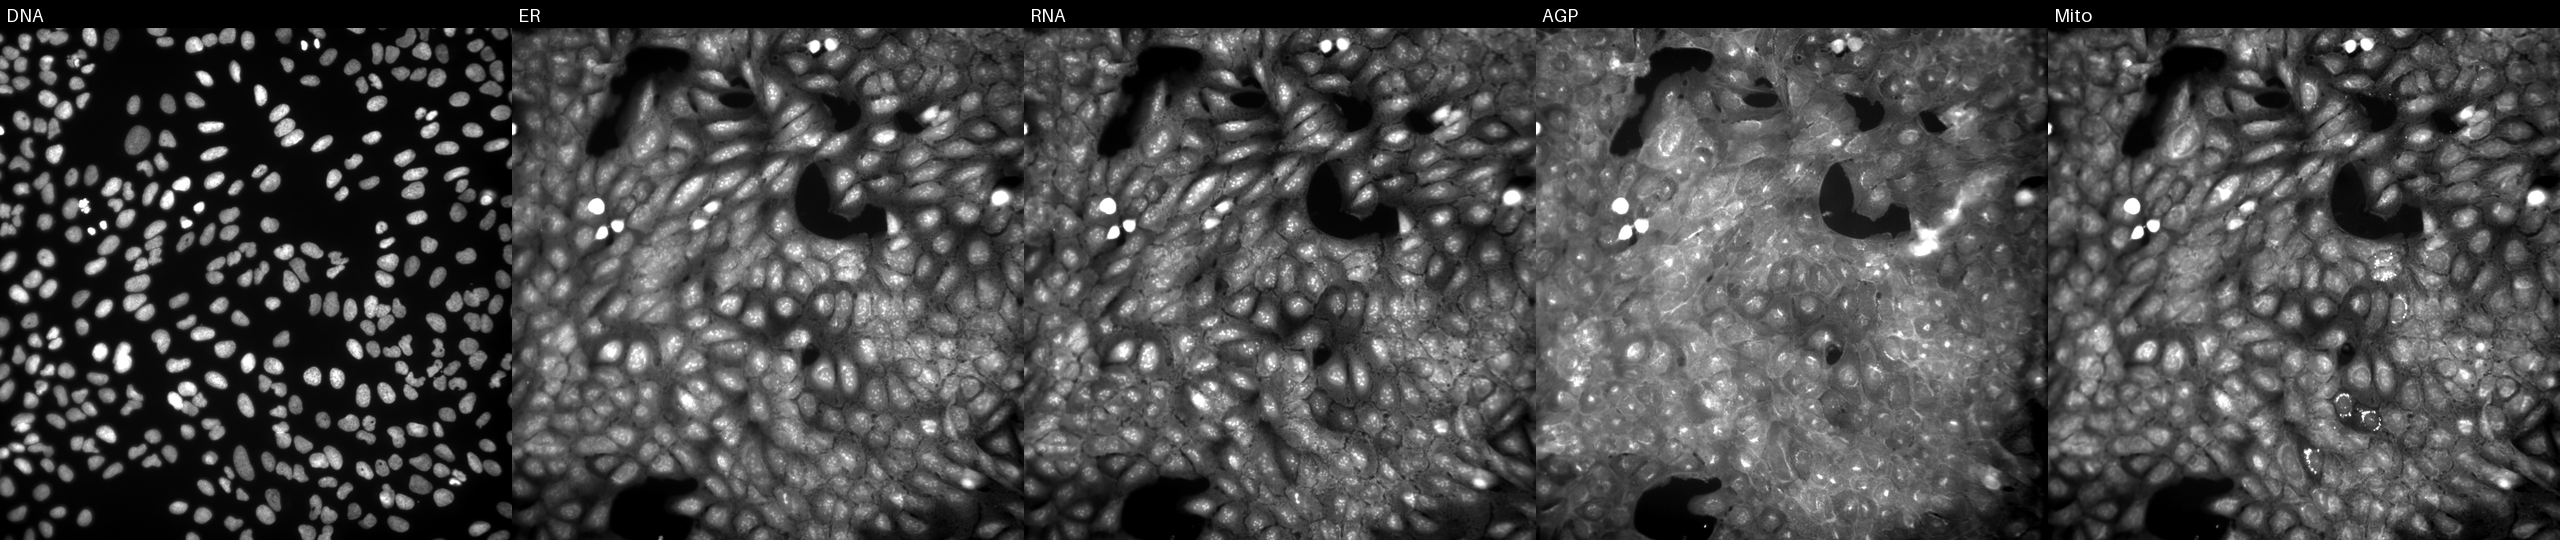
JUMP Cell Painting — COMPOUND plate. U2OS cells exposed to DMSO alone as a negative control (JUMP id JCP2022_033924). The five panels, left to right, show Hoechst 33342, concanavalin A, SYTO 14, phalloidin and WGA, MitoTracker. Source 9, plate GR00003381, well F47.